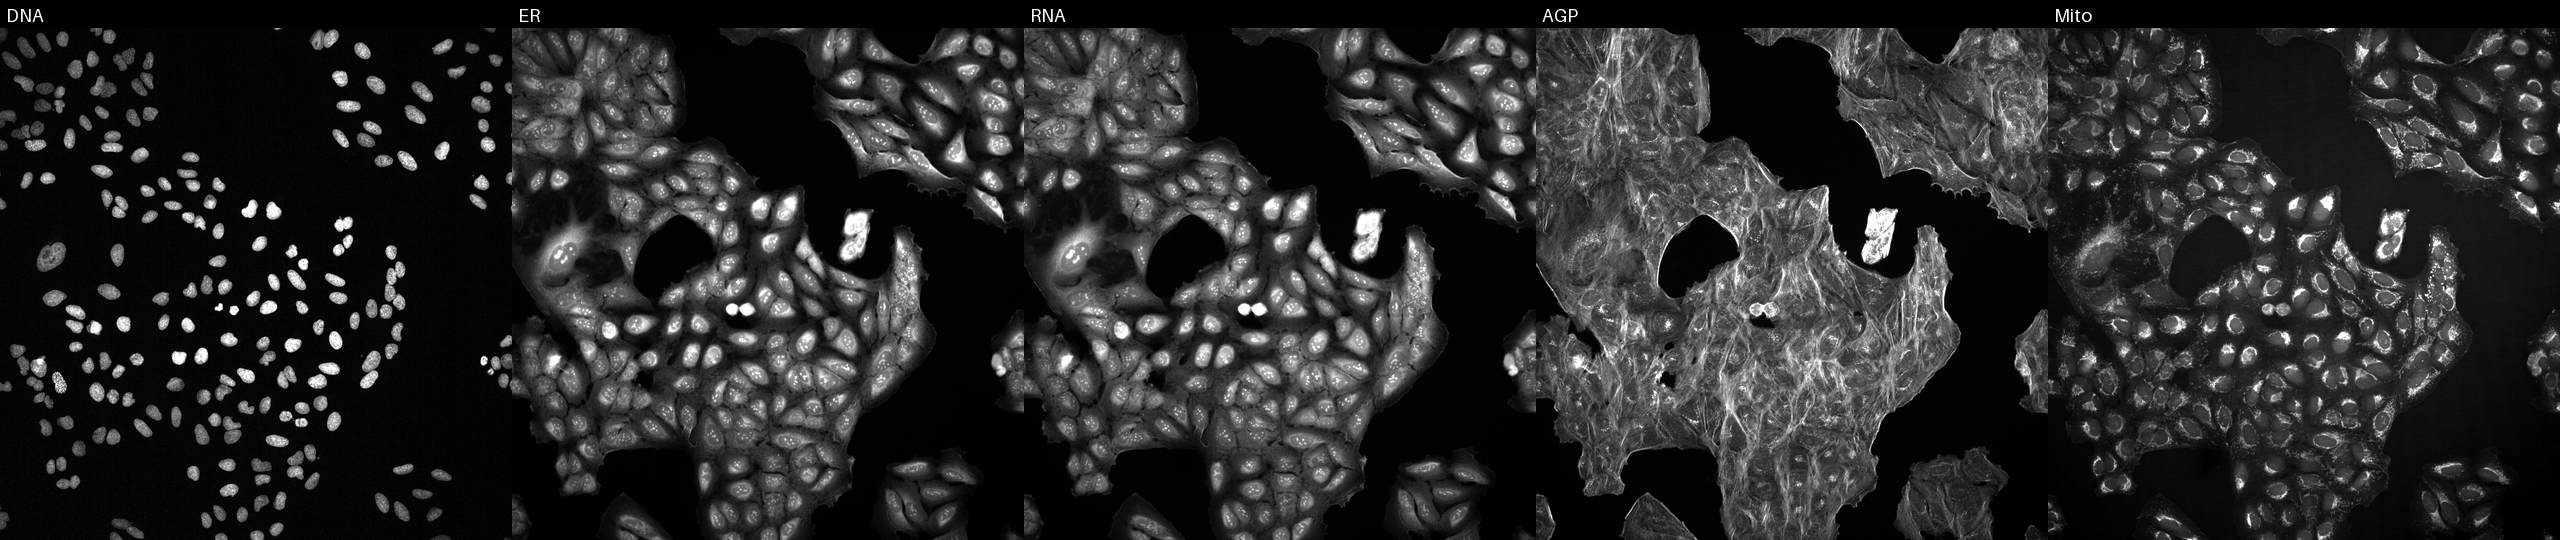
JUMP Cell Painting — COMPOUND plate. U2OS cells with an unidentified perturbation (not annotated in JUMP metadata). Panels show, left to right, DNA (nuclei); ER (endoplasmic reticulum); RNA (nucleoli and cytoplasmic RNA); AGP (actin cytoskeleton, Golgi, and plasma membrane); Mito (mitochondria). Source 2, plate 1053601763, well B13.